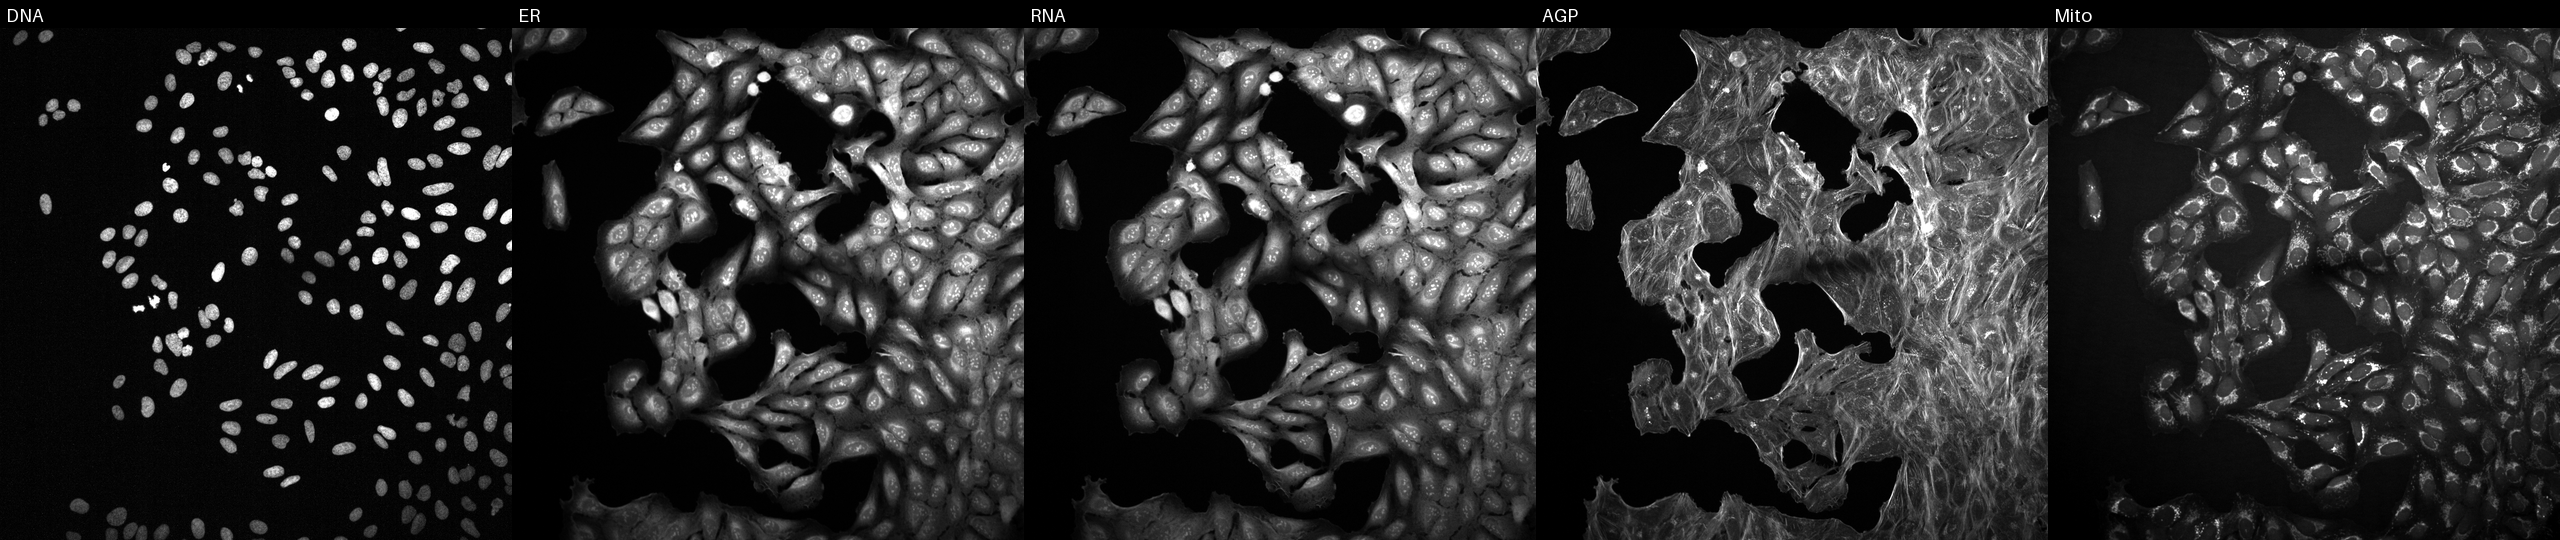
U2OS cells, Cell Painting assay, exposed to a small-molecule compound (InChIKey FNNIBDQTBWLLEO-UHFFFAOYSA-N). Channels (left→right): DNA, ER, RNA, AGP, and Mito. Each panel is percentile-stretched 16-bit fluorescence.